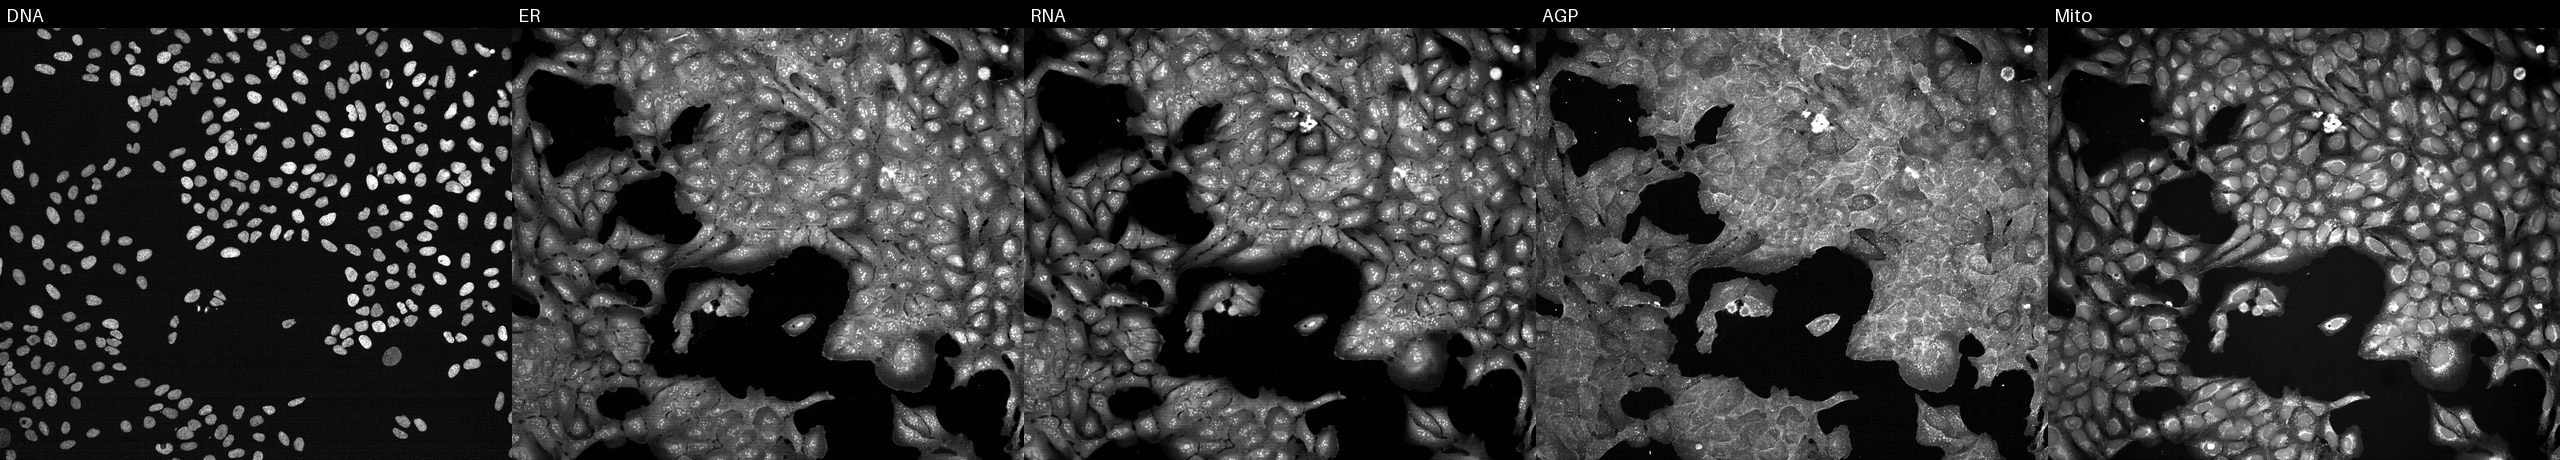
This image strip shows the five Cell Painting channels for a single field of U2OS cells treated with DMSO vehicle only (negative control) (JUMP id JCP2022_033924). The five panels, left to right, show Hoechst 33342, concanavalin A, SYTO 14, phalloidin and WGA, MitoTracker. Source 7, plate CP2-SC1-25, well G04.